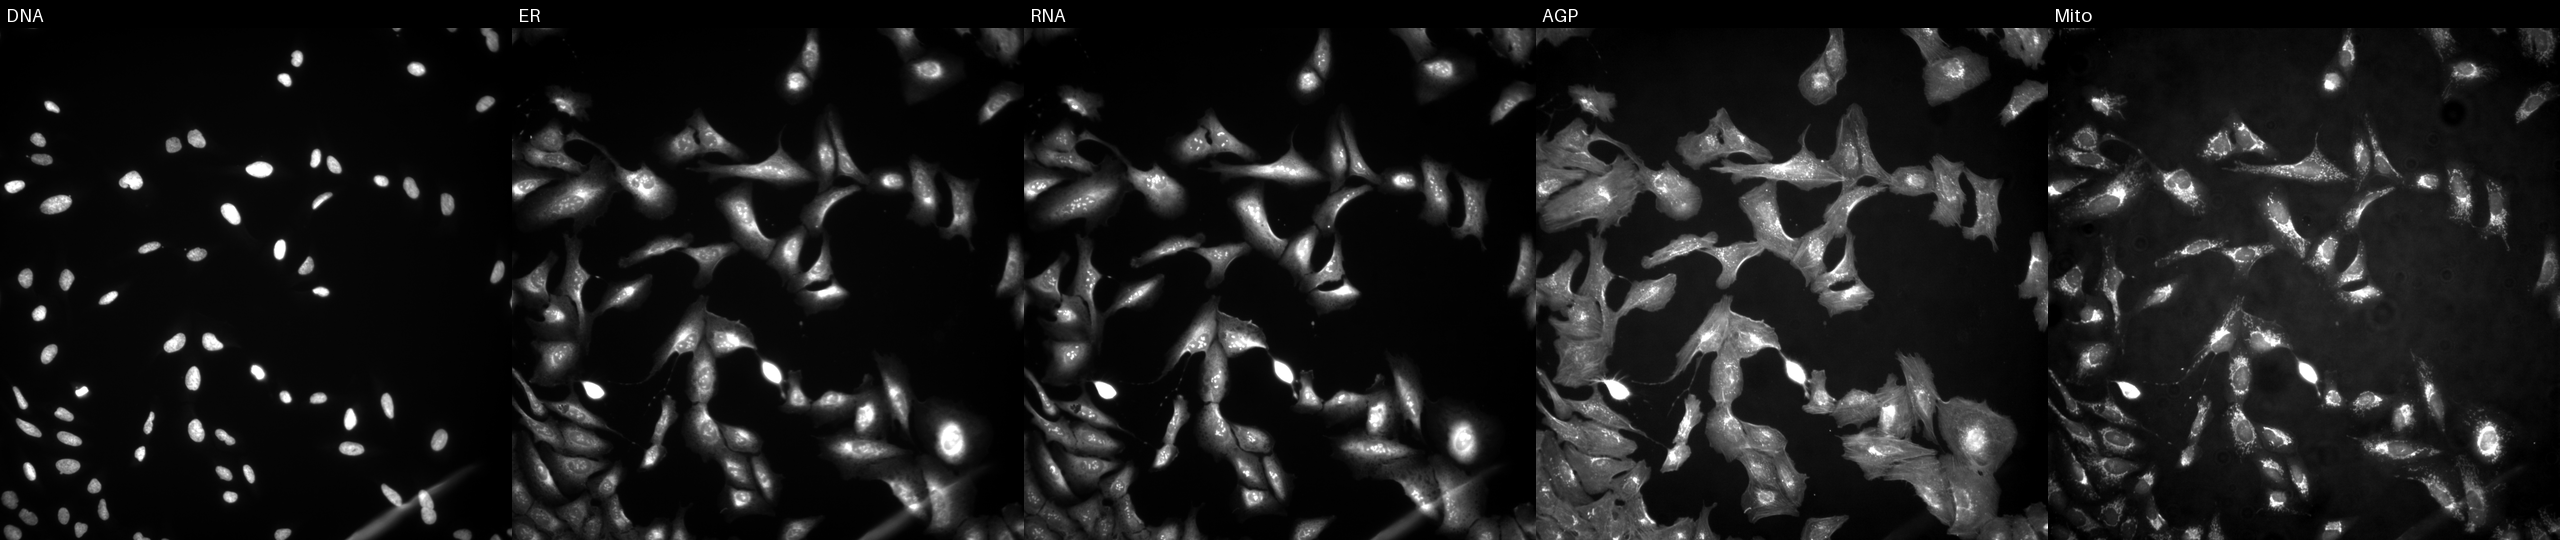
High-content fluorescence microscopy (Cell Painting). Cell line: U2OS. Perturbation: overexpressing TIGIT via ORF transduction (JUMP id JCP2022_904863). From left to right: DNA, ER, RNA, AGP, and Mito.